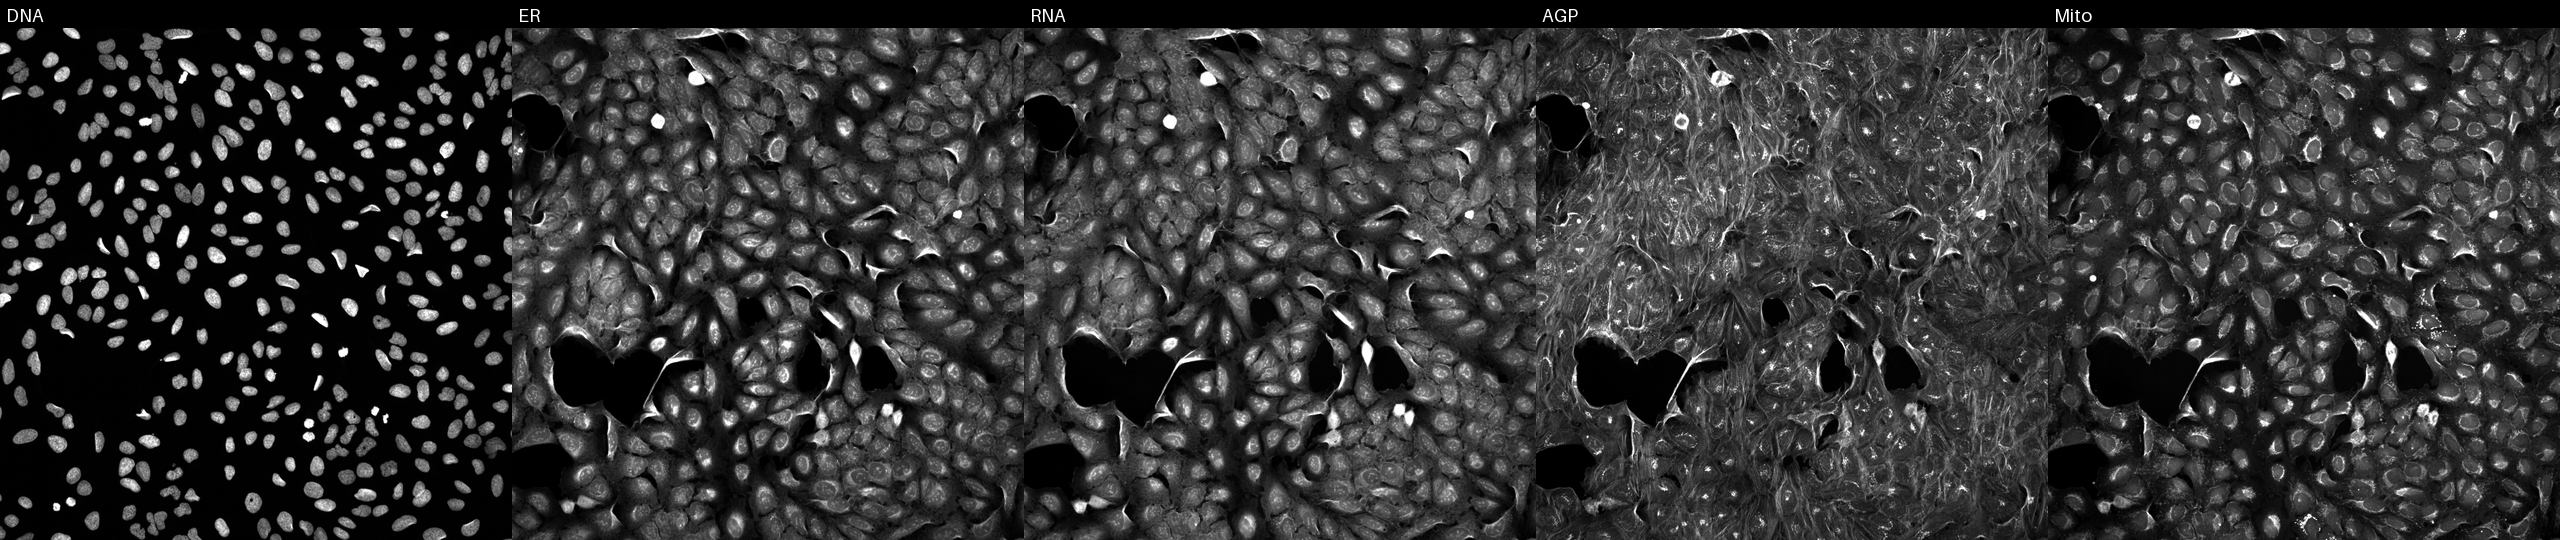
This image strip shows the five Cell Painting channels for a single field of U2OS cells exposed to DMSO alone as a negative control. Panels show, left to right, DNA, ER, RNA, AGP, and Mito. Source 5, plate ACPJUM051, well N06.